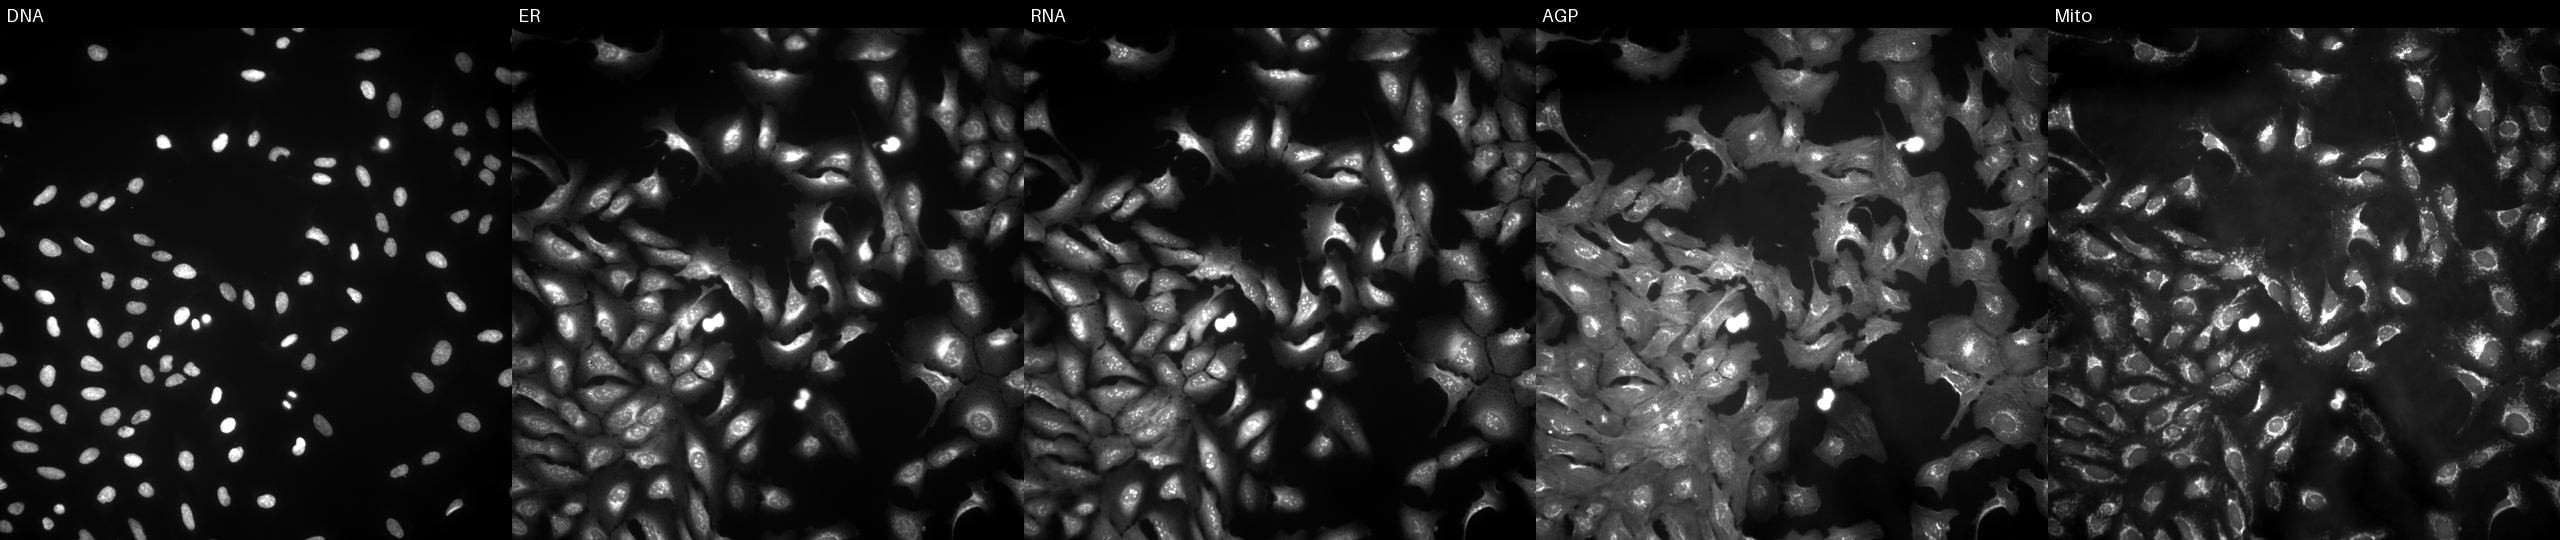
The five panels, left to right, show DNA (nuclei); ER (endoplasmic reticulum); RNA (nucleoli and cytoplasmic RNA); AGP (actin cytoskeleton, Golgi, and plasma membrane); Mito (mitochondria). U2OS osteosarcoma cells with SH2B1 overexpressed (ORF) (JUMP id JCP2022_910998). Cell Painting assay, JUMP-CP dataset.